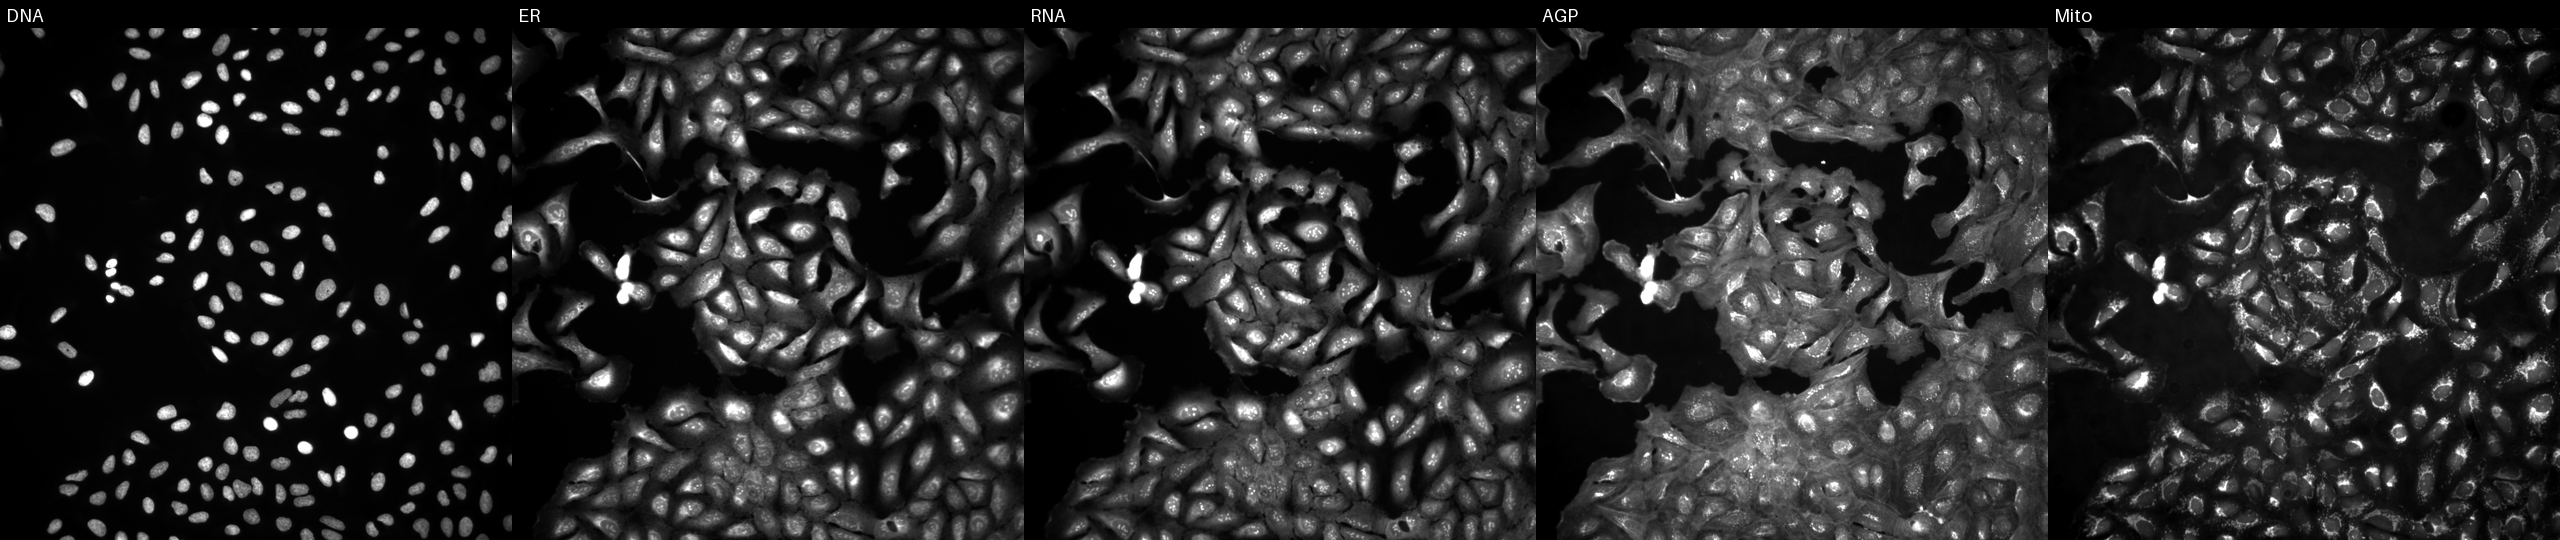
This image strip shows the five Cell Painting channels for a single field of U2OS cells untreated (empty-well control) (JUMP id JCP2022_999999). Channels (left→right): Hoechst 33342, concanavalin A, SYTO 14, phalloidin and WGA, MitoTracker. Source 4, plate BR00124793, well M20.